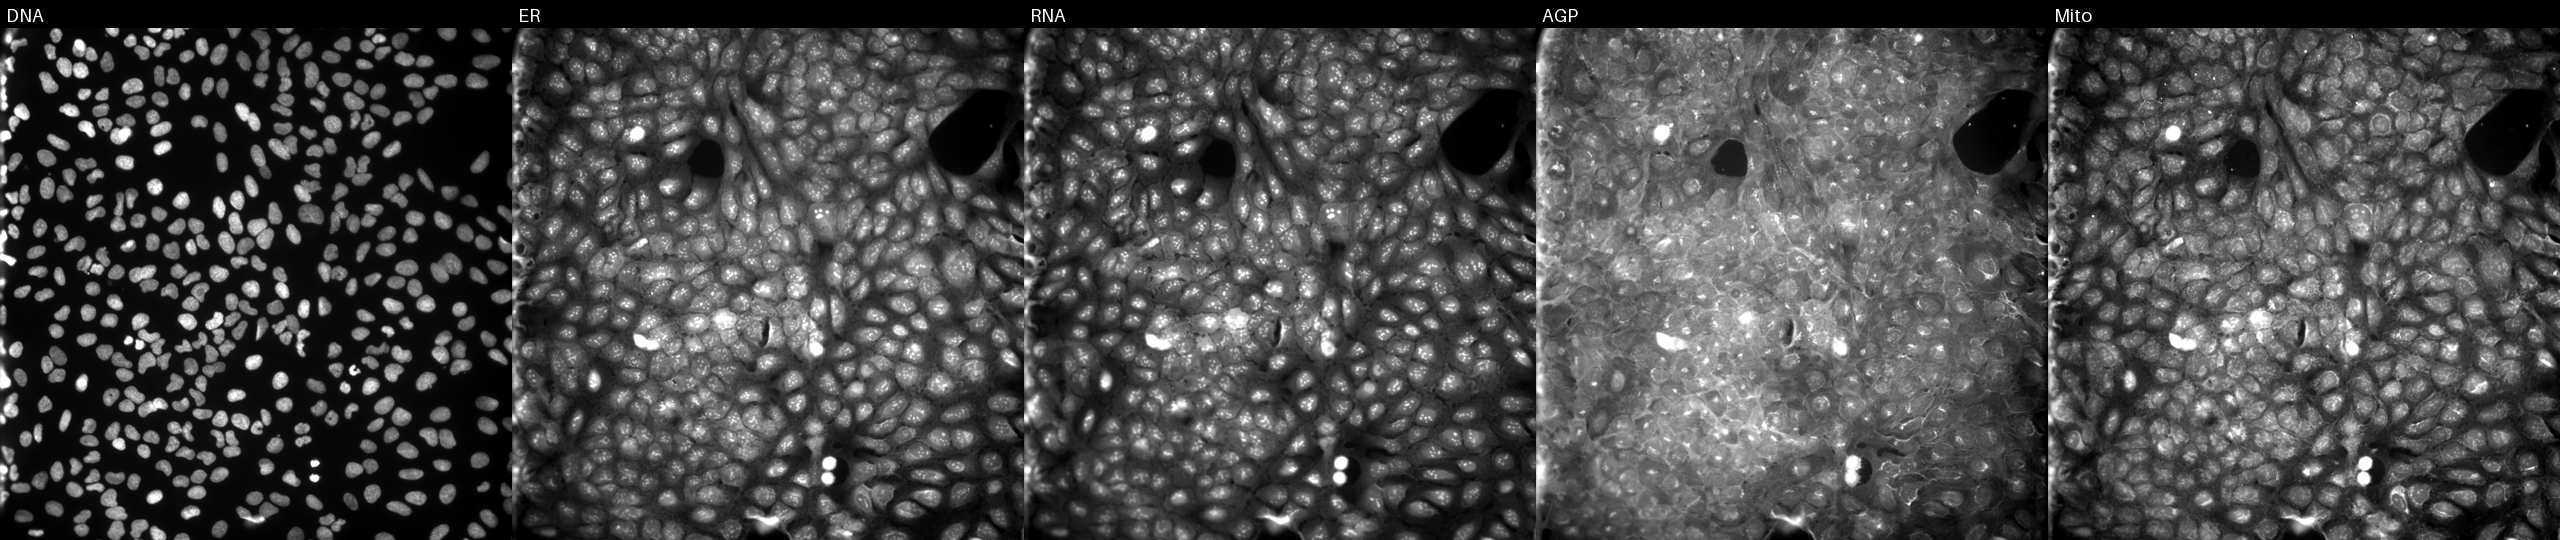
U2OS cells, Cell Painting assay, exposed to a small-molecule compound (InChIKey QYPFFULZBJETKB-UHFFFAOYSA-N) (JUMP id JCP2022_076730). Panels show, left to right, Hoechst 33342, concanavalin A, SYTO 14, phalloidin and WGA, MitoTracker. Each panel is percentile-stretched 16-bit fluorescence.